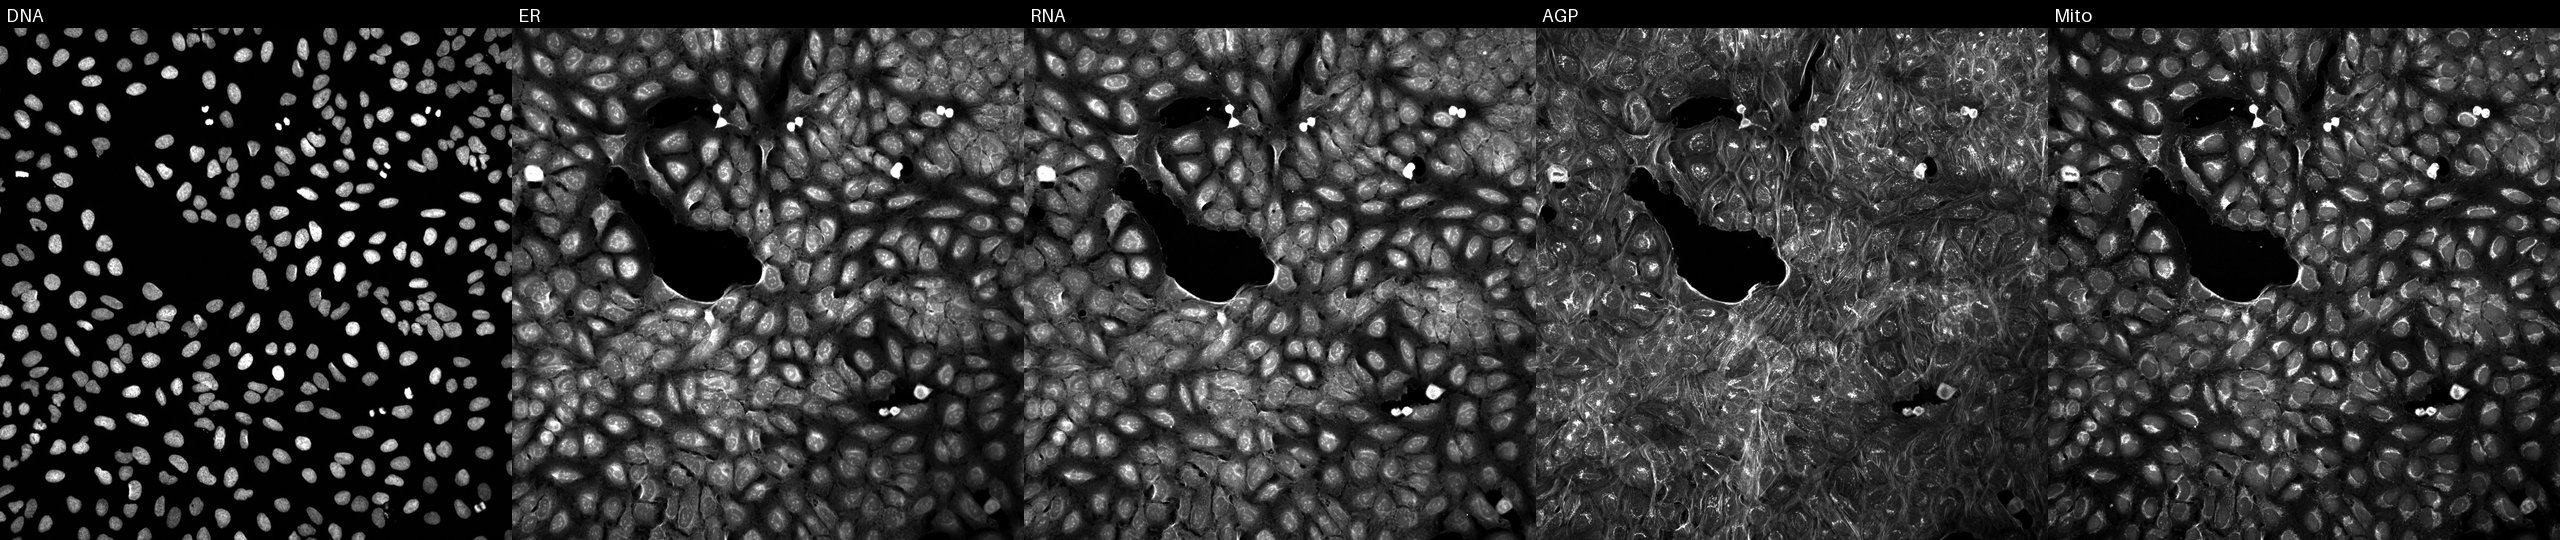
High-content fluorescence microscopy (Cell Painting). Cell line: U2OS. Perturbation: perturbed with a small-molecule compound (InChIKey NBWQWTQOMSLRGK-UHFFFAOYSA-N). The five panels, left to right, show DNA (nuclei); ER (endoplasmic reticulum); RNA (nucleoli and cytoplasmic RNA); AGP (actin cytoskeleton, Golgi, and plasma membrane); Mito (mitochondria).